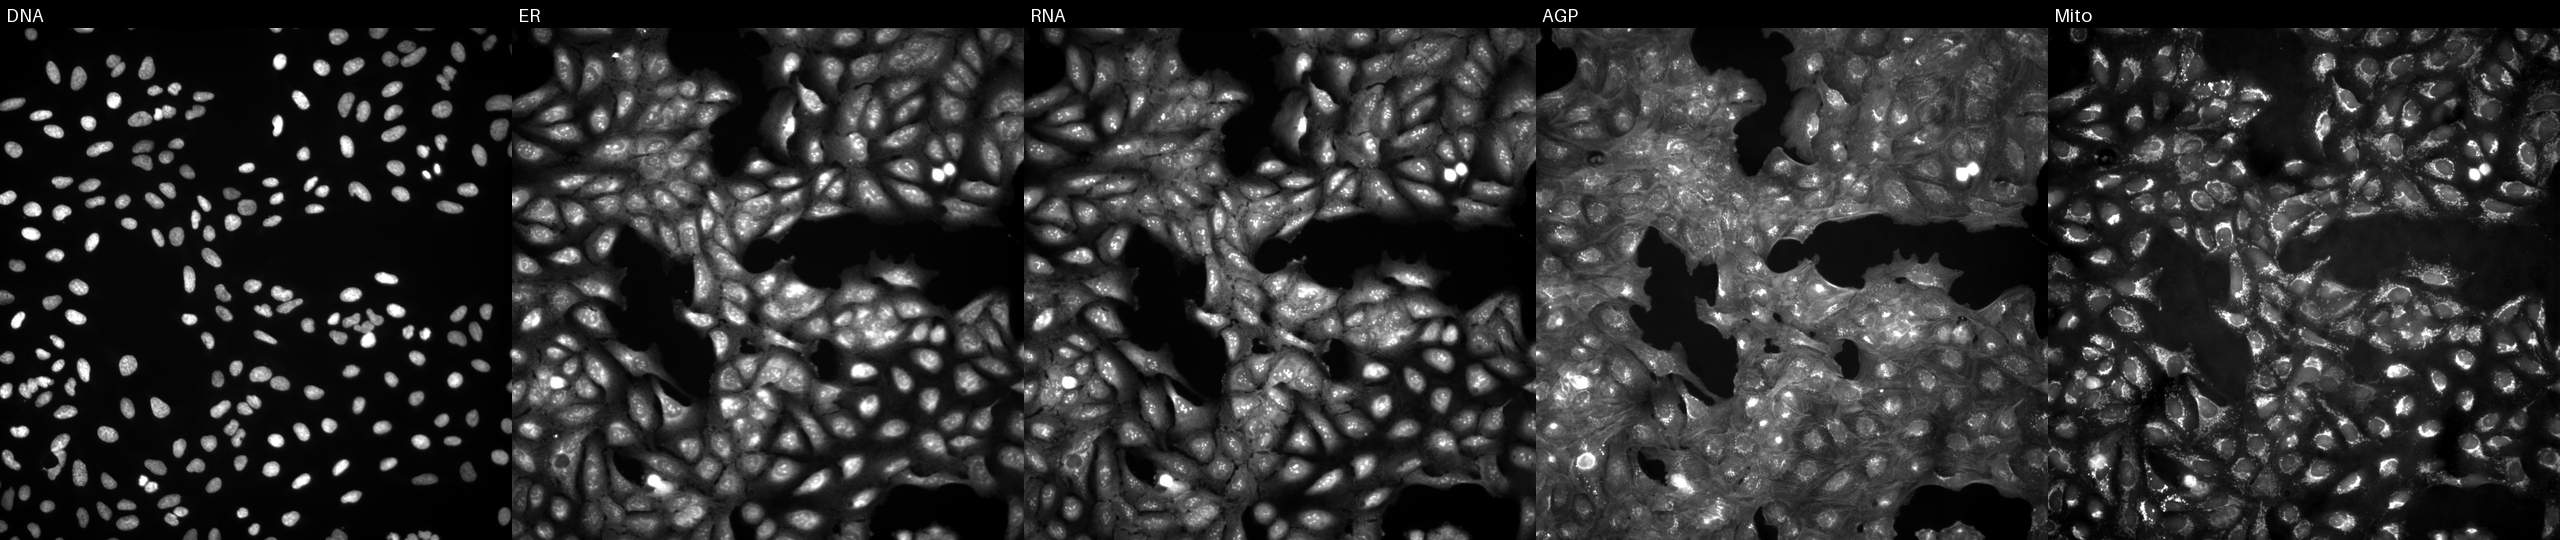
Panels show, left to right, Hoechst 33342, concanavalin A, SYTO 14, phalloidin and WGA, MitoTracker. U2OS osteosarcoma cells untreated (empty-well control). Cell Painting assay, JUMP-CP dataset.